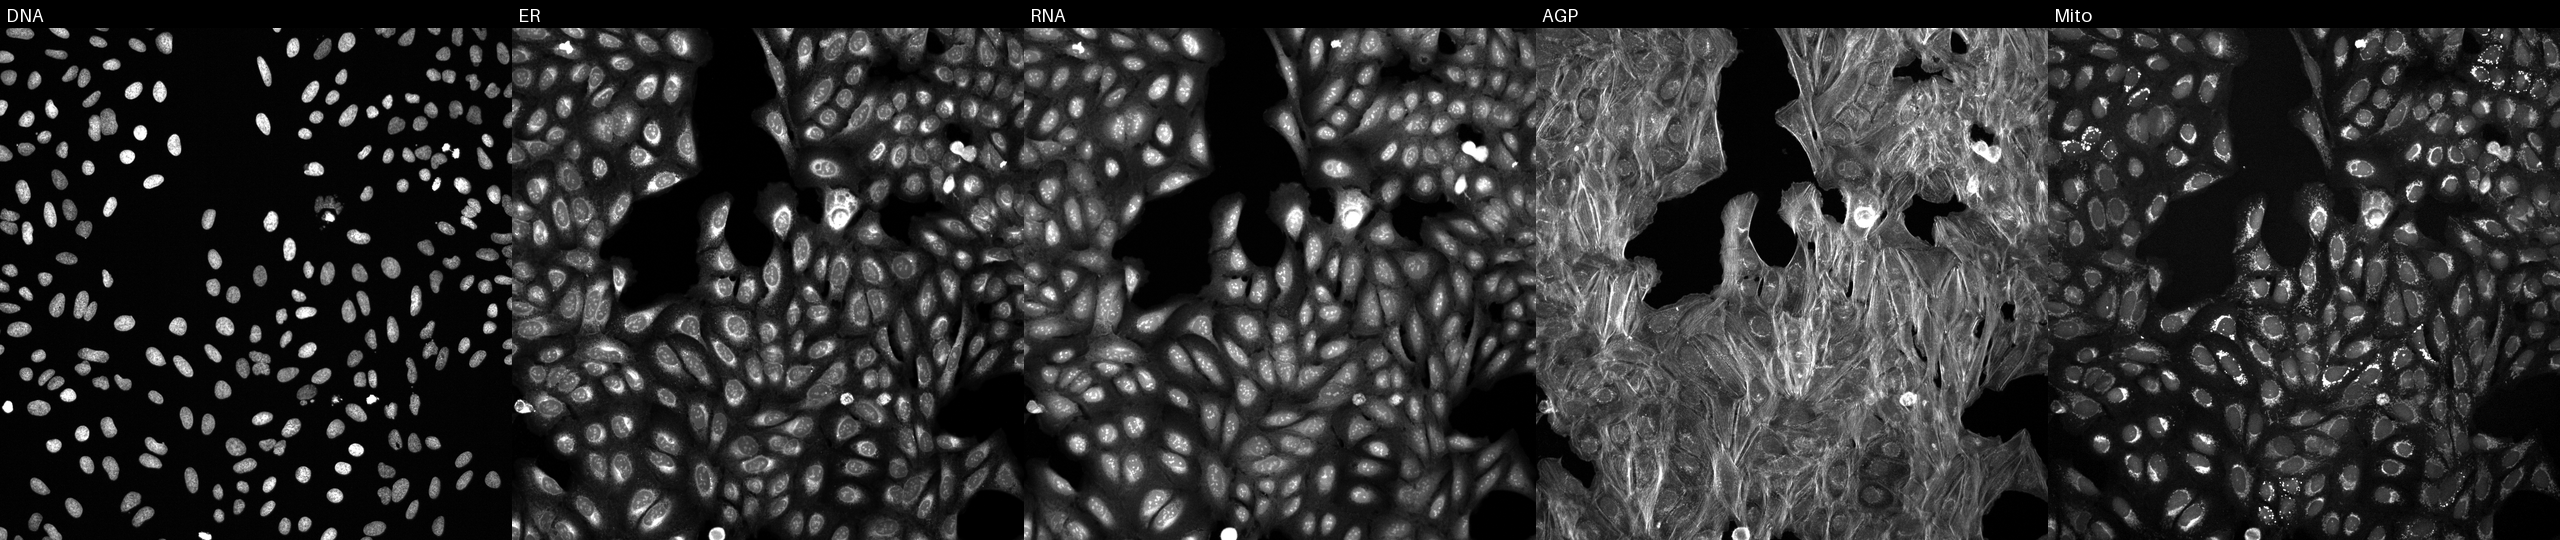
This image strip shows the five Cell Painting channels for a single field of U2OS cells perturbed with a small-molecule compound (InChIKey UMZFPAIAQNKADA-UHFFFAOYSA-N) [SMILES: Cc1nn(C)c(C)c1CN(C)CC(=O)Nc1cc(Cl)c(Cl)cc1Cl] (JUMP id JCP2022_090247). From left to right: DNA, ER, RNA, AGP, and Mito. Source 6, plate 110000293082, well L21.